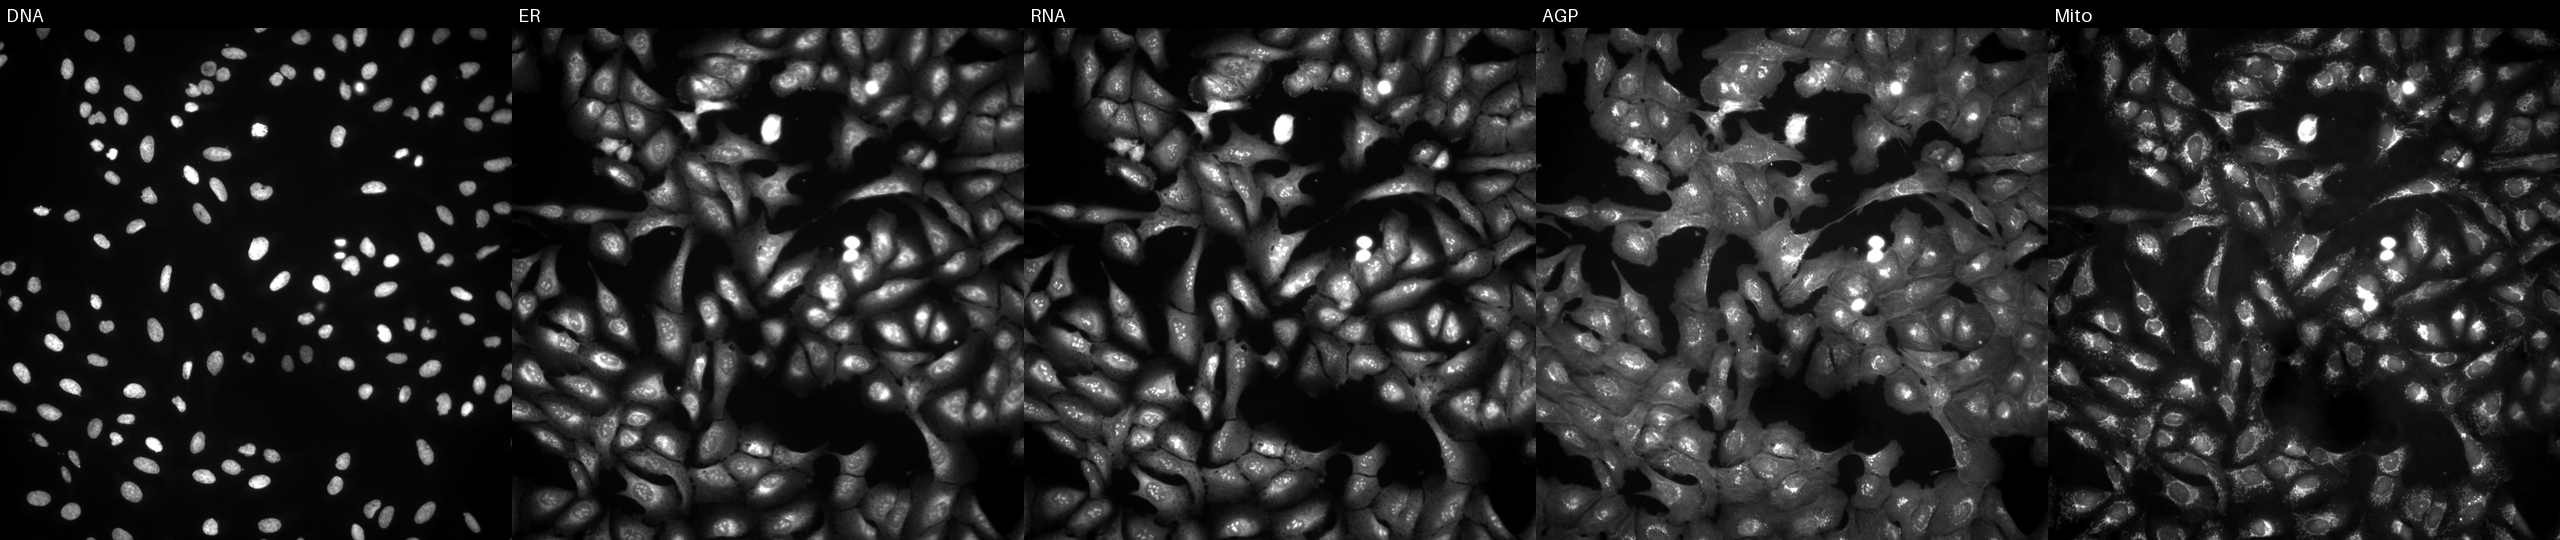
JUMP Cell Painting — ORF plate. U2OS cells transduced with an ORF construct for CACNA2D4 (JUMP id JCP2022_912120). Panels show, left to right, Hoechst 33342, concanavalin A, SYTO 14, phalloidin and WGA, MitoTracker. Source 4, plate BR00124790, well G19.